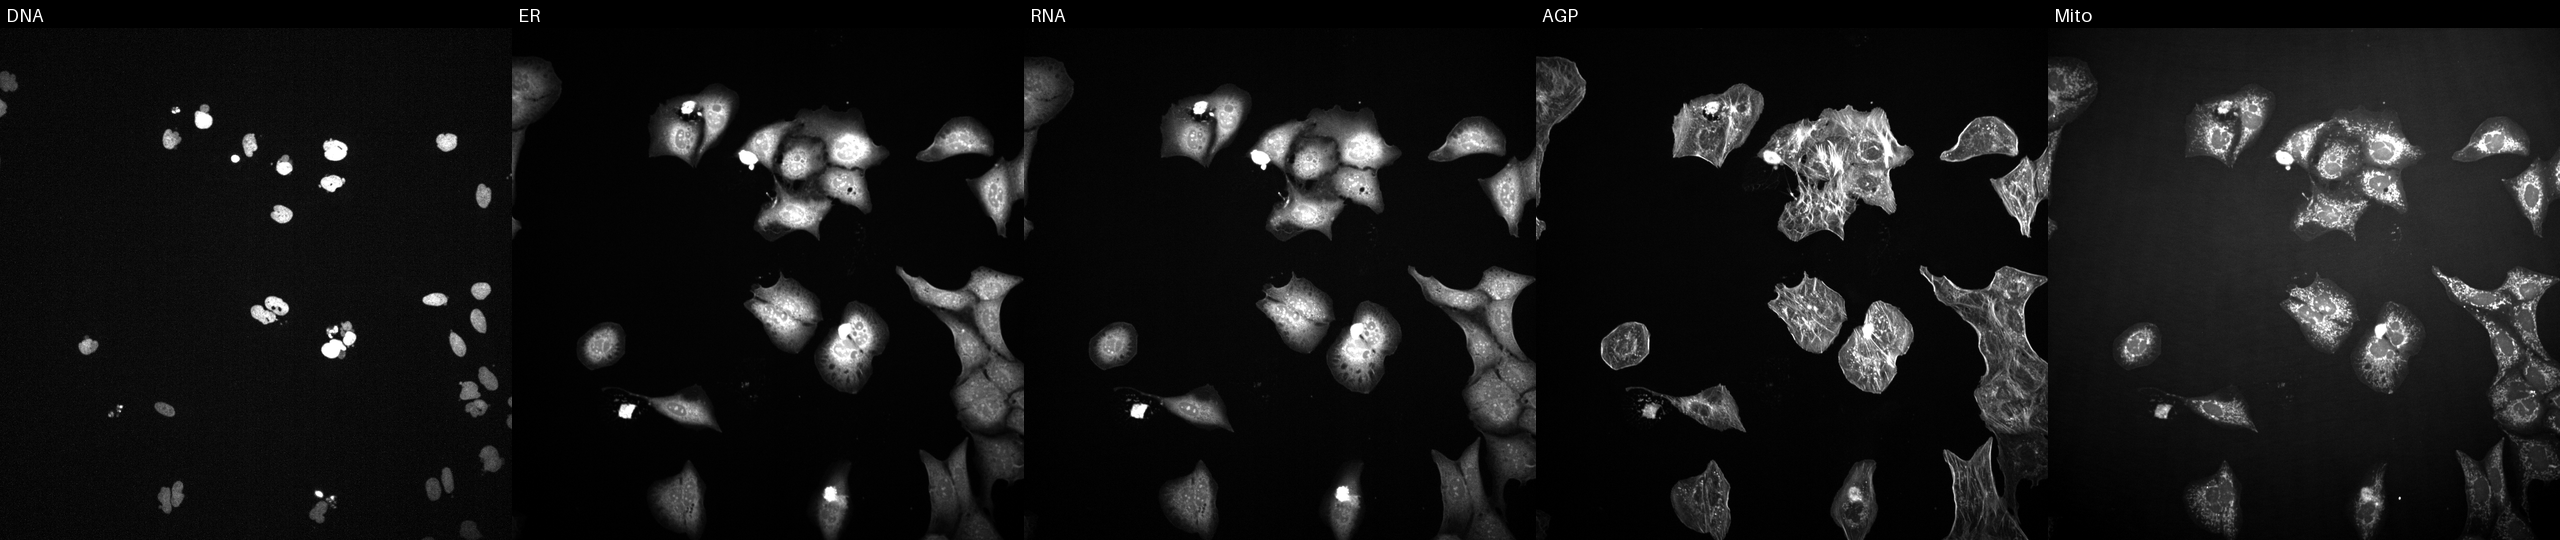
The five panels, left to right, show DNA (nuclei); ER (endoplasmic reticulum); RNA (nucleoli and cytoplasmic RNA); AGP (actin cytoskeleton, Golgi, and plasma membrane); Mito (mitochondria). U2OS osteosarcoma cells exposed to a small-molecule compound (InChIKey QTBWCSQGBMPECM-UHFFFAOYSA-N) (JUMP id JCP2022_075694). Cell Painting assay, JUMP-CP dataset.